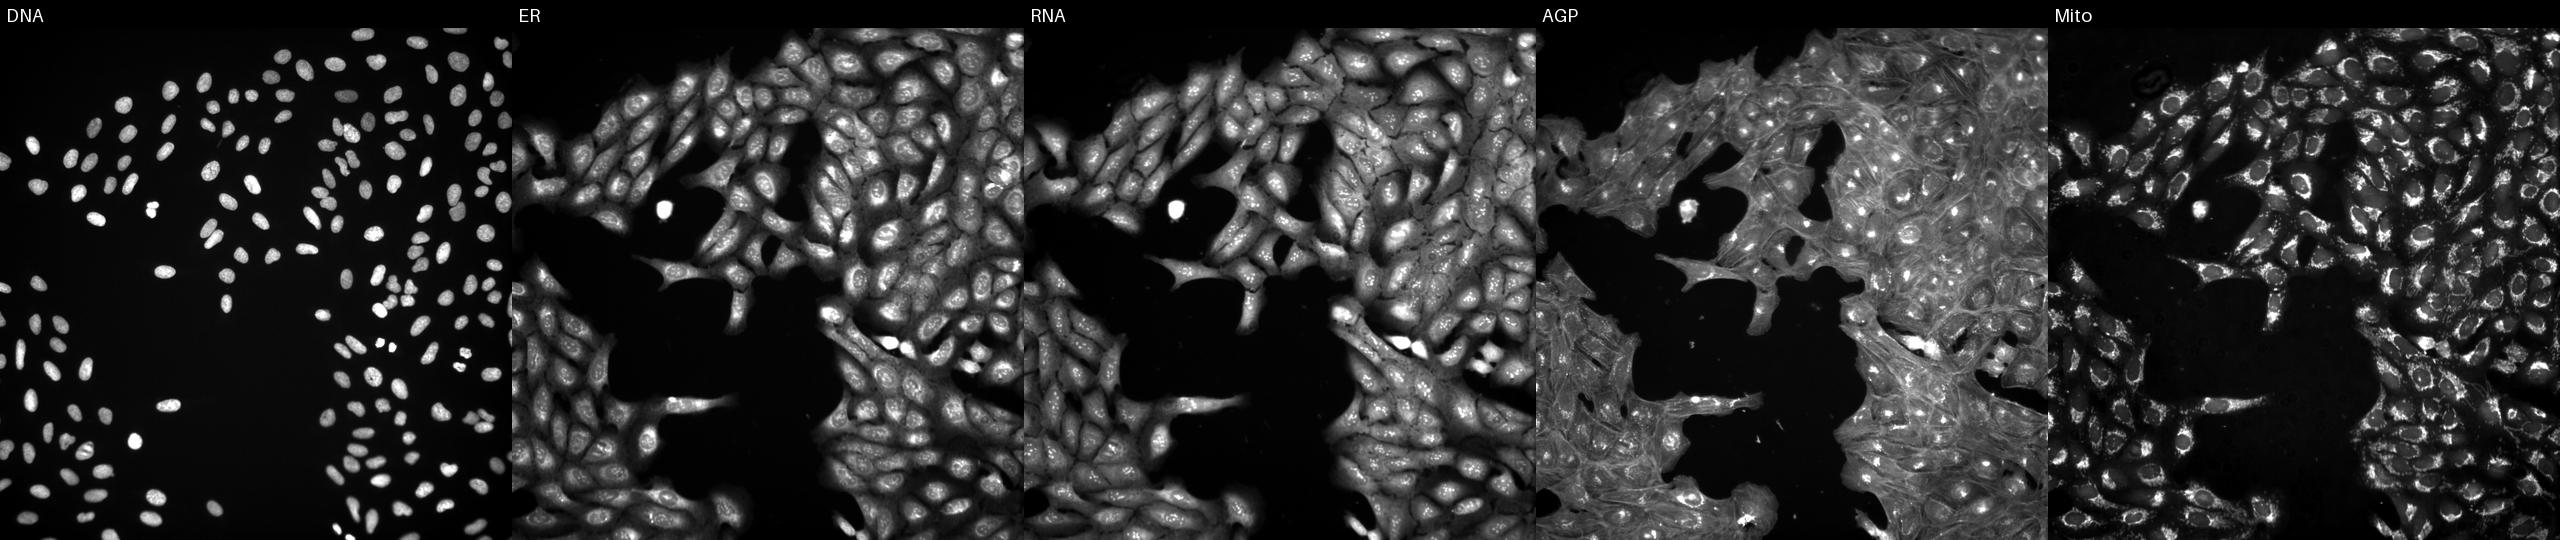
High-content fluorescence microscopy (Cell Painting). Cell line: U2OS. Perturbation: exposed to a small-molecule compound (InChIKey RQTQDKBPEQFMOJ-UHFFFAOYSA-N). Panels show, left to right, DNA, ER, RNA, AGP, and Mito.